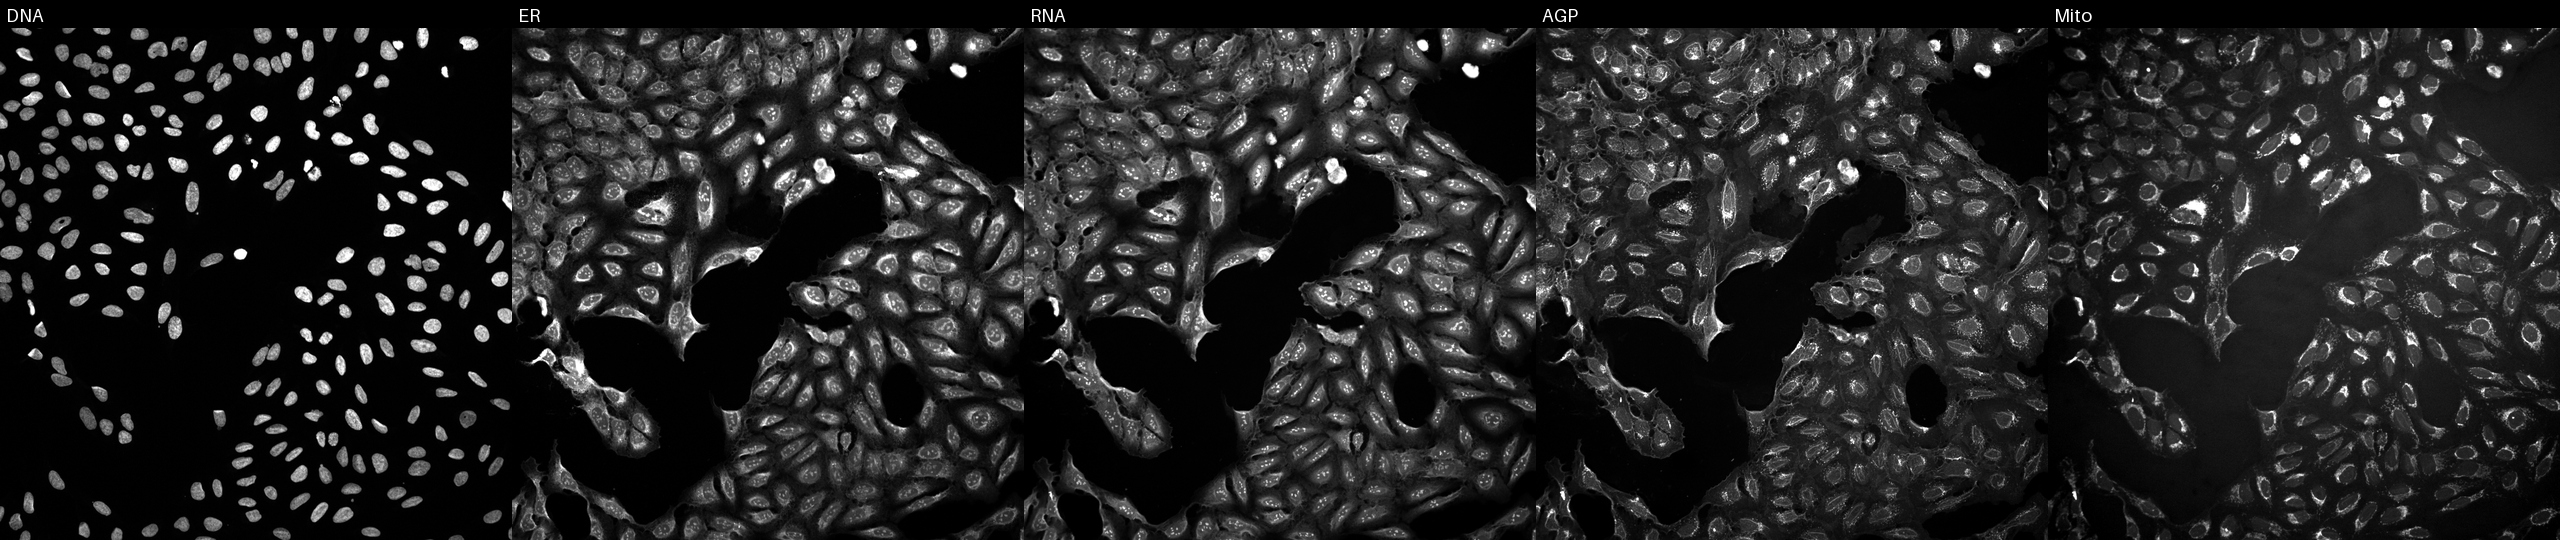
This image strip shows the five Cell Painting channels for a single field of U2OS cells perturbed with a small-molecule compound (InChIKey RIKMMFOAQPJVMX-UHFFFAOYSA-N). The five panels, left to right, show Hoechst 33342, concanavalin A, SYTO 14, phalloidin and WGA, MitoTracker.